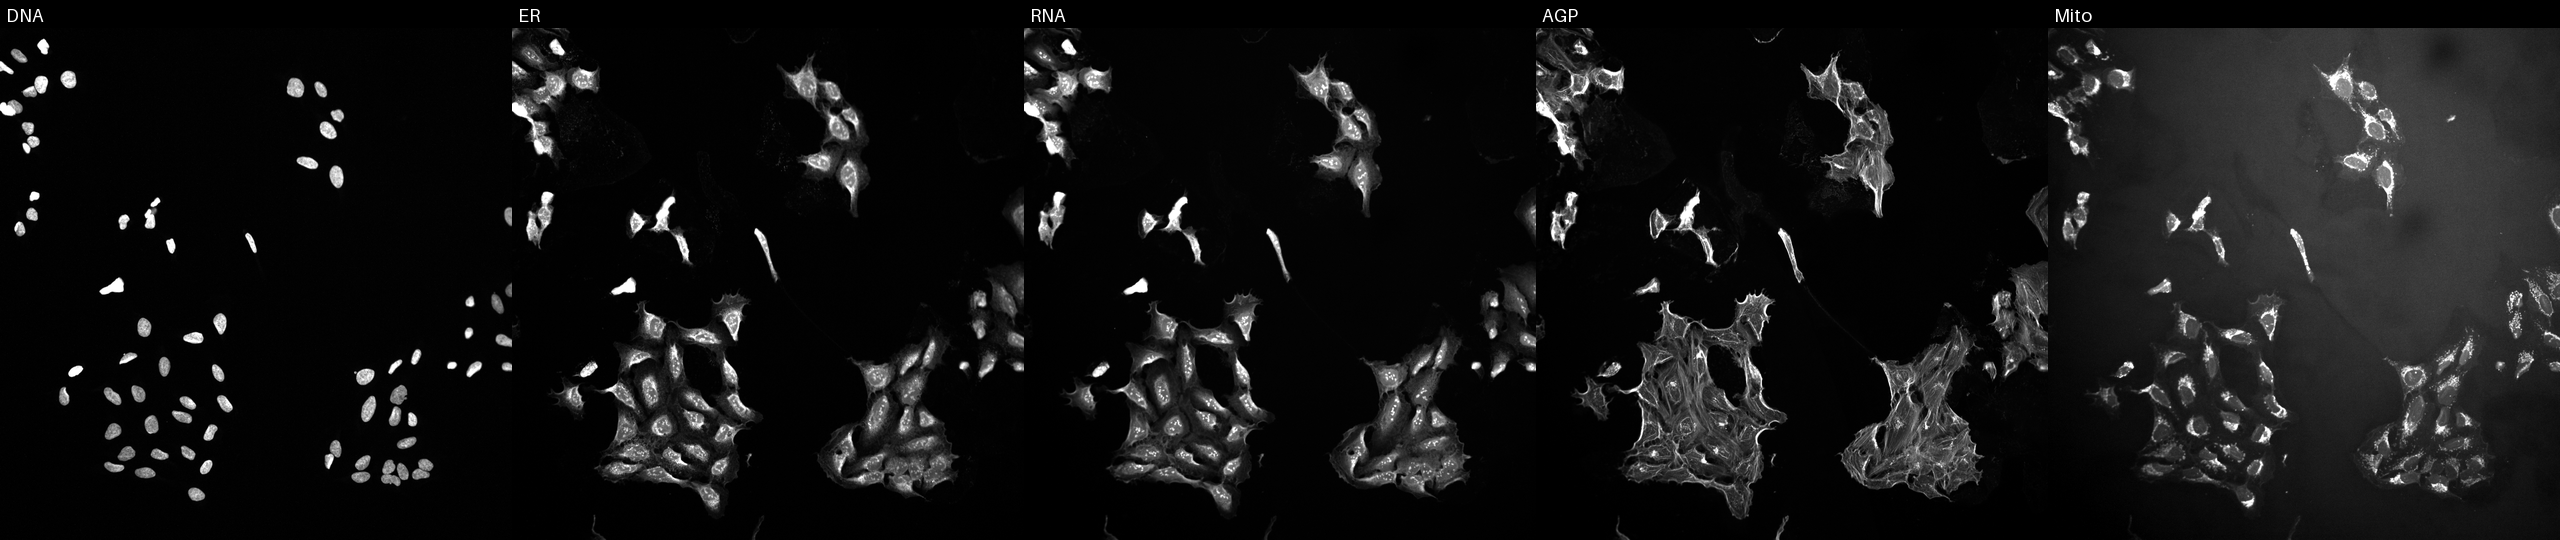
Panels show, left to right, Hoechst 33342, concanavalin A, SYTO 14, phalloidin and WGA, MitoTracker. U2OS osteosarcoma cells treated with DMSO vehicle only (negative control) (JUMP id JCP2022_033924). Cell Painting assay, JUMP-CP dataset. Source 10, plate Dest210726-160150, well E01.